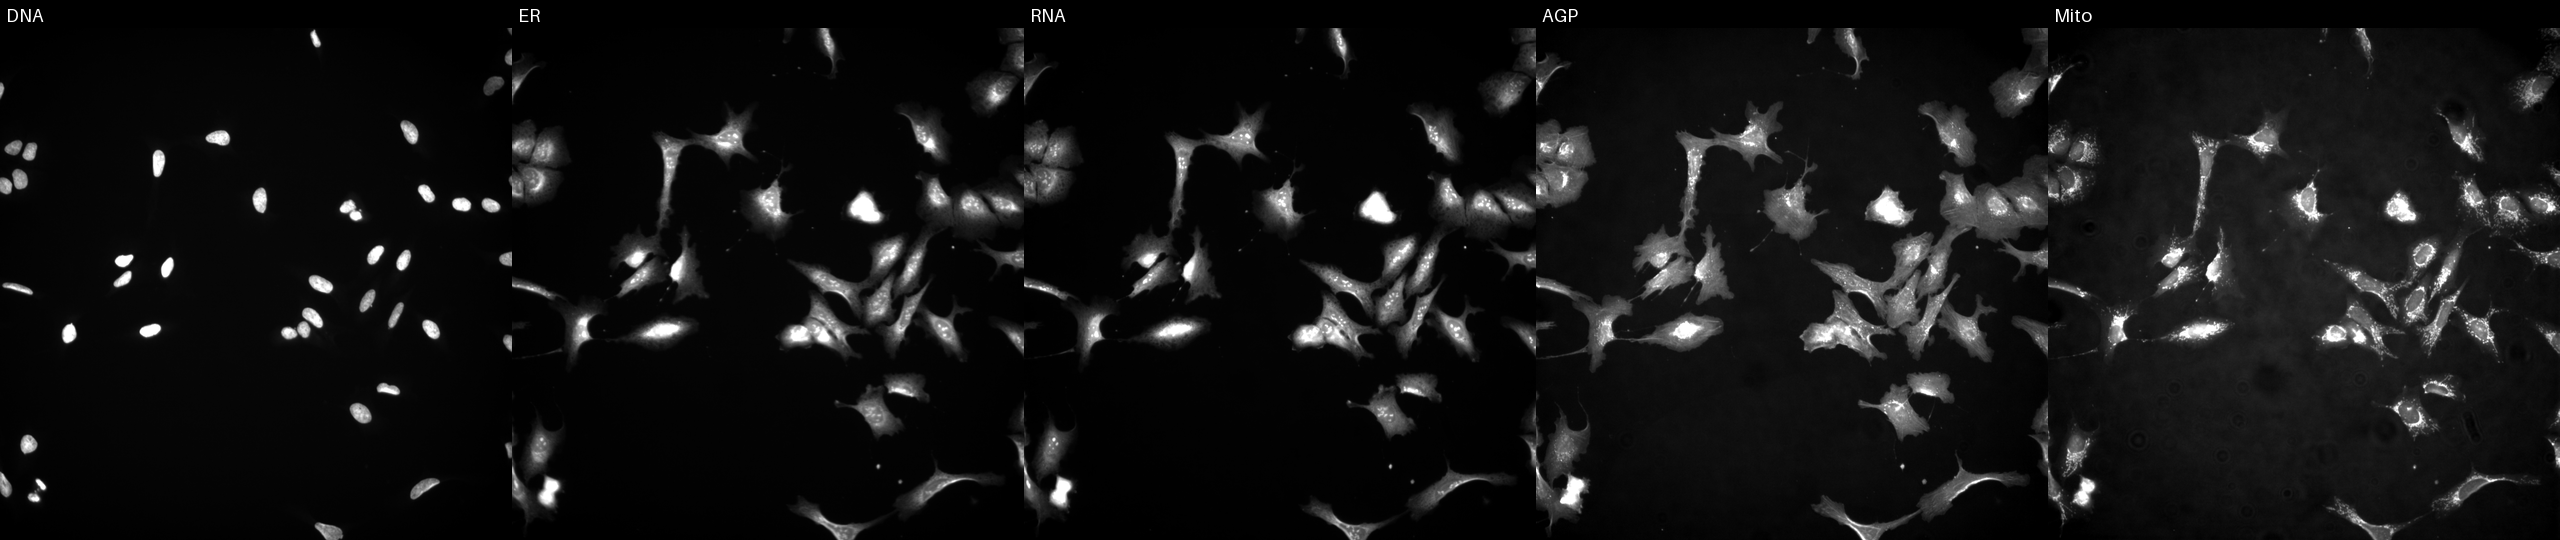
JUMP Cell Painting — ORF plate. U2OS cells transduced with an ORF construct for PSME3IP1 (JUMP id JCP2022_911804). Panels show, left to right, DNA (nuclei); ER (endoplasmic reticulum); RNA (nucleoli and cytoplasmic RNA); AGP (actin cytoskeleton, Golgi, and plasma membrane); Mito (mitochondria).